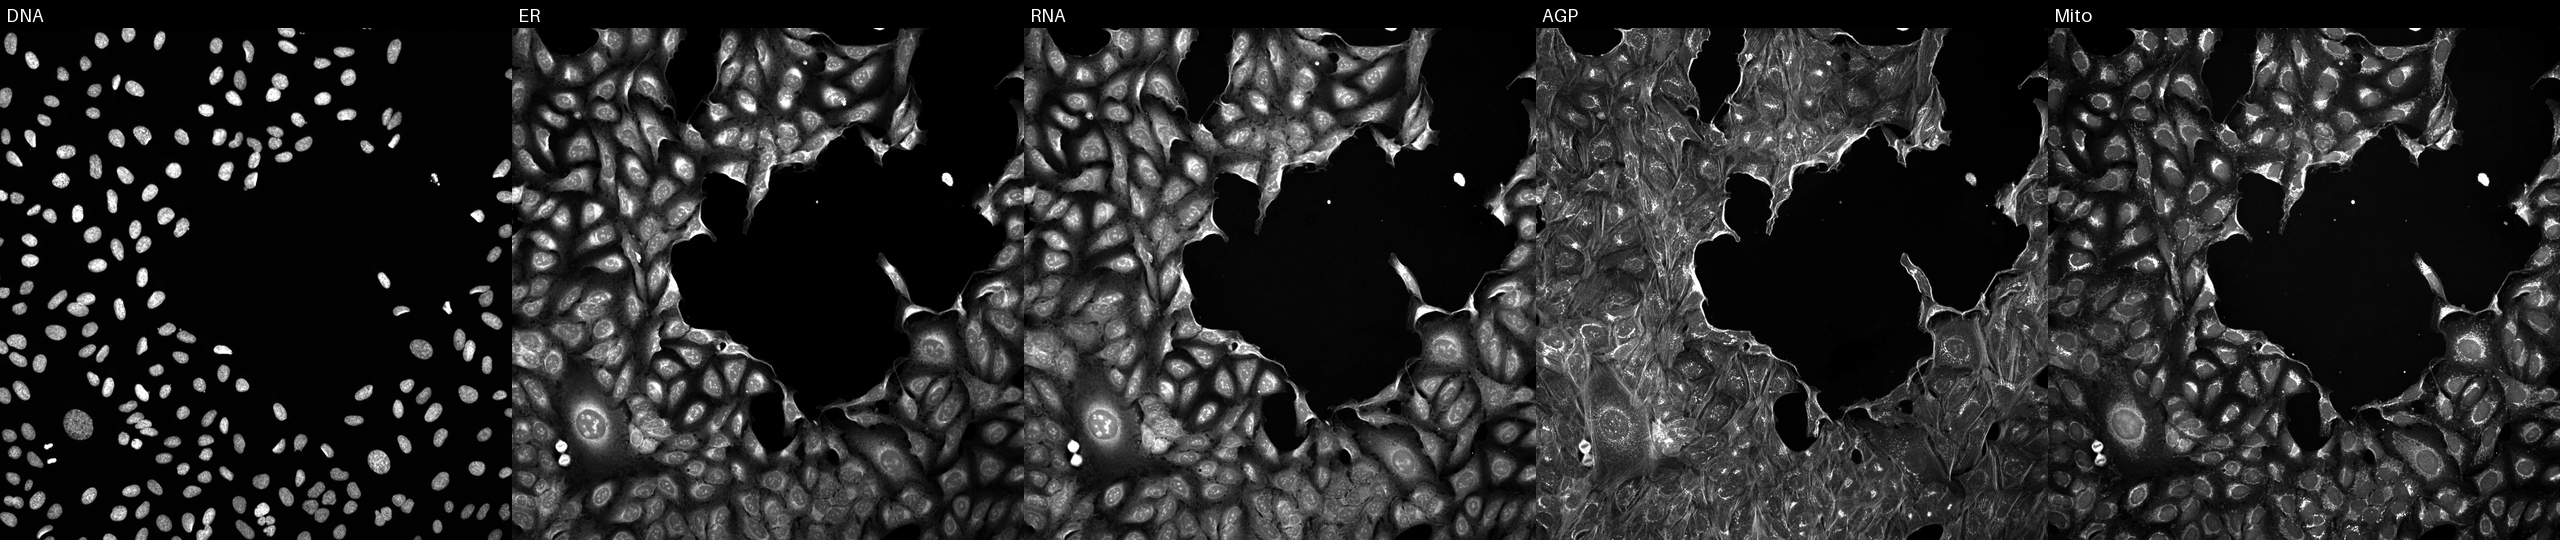
The five panels, left to right, show DNA, ER, RNA, AGP, and Mito. U2OS osteosarcoma cells perturbed with a small-molecule compound (InChIKey HULPONUAINYLQQ-UHFFFAOYSA-N) [SMILES: CC=C(C)C(=O)OC1C(C)=CC23C(=O)C(=CC(CO)C(O)C12O)C1C(CC3C)C1(C)C] (JUMP id JCP2022_032680). Cell Painting assay, JUMP-CP dataset.